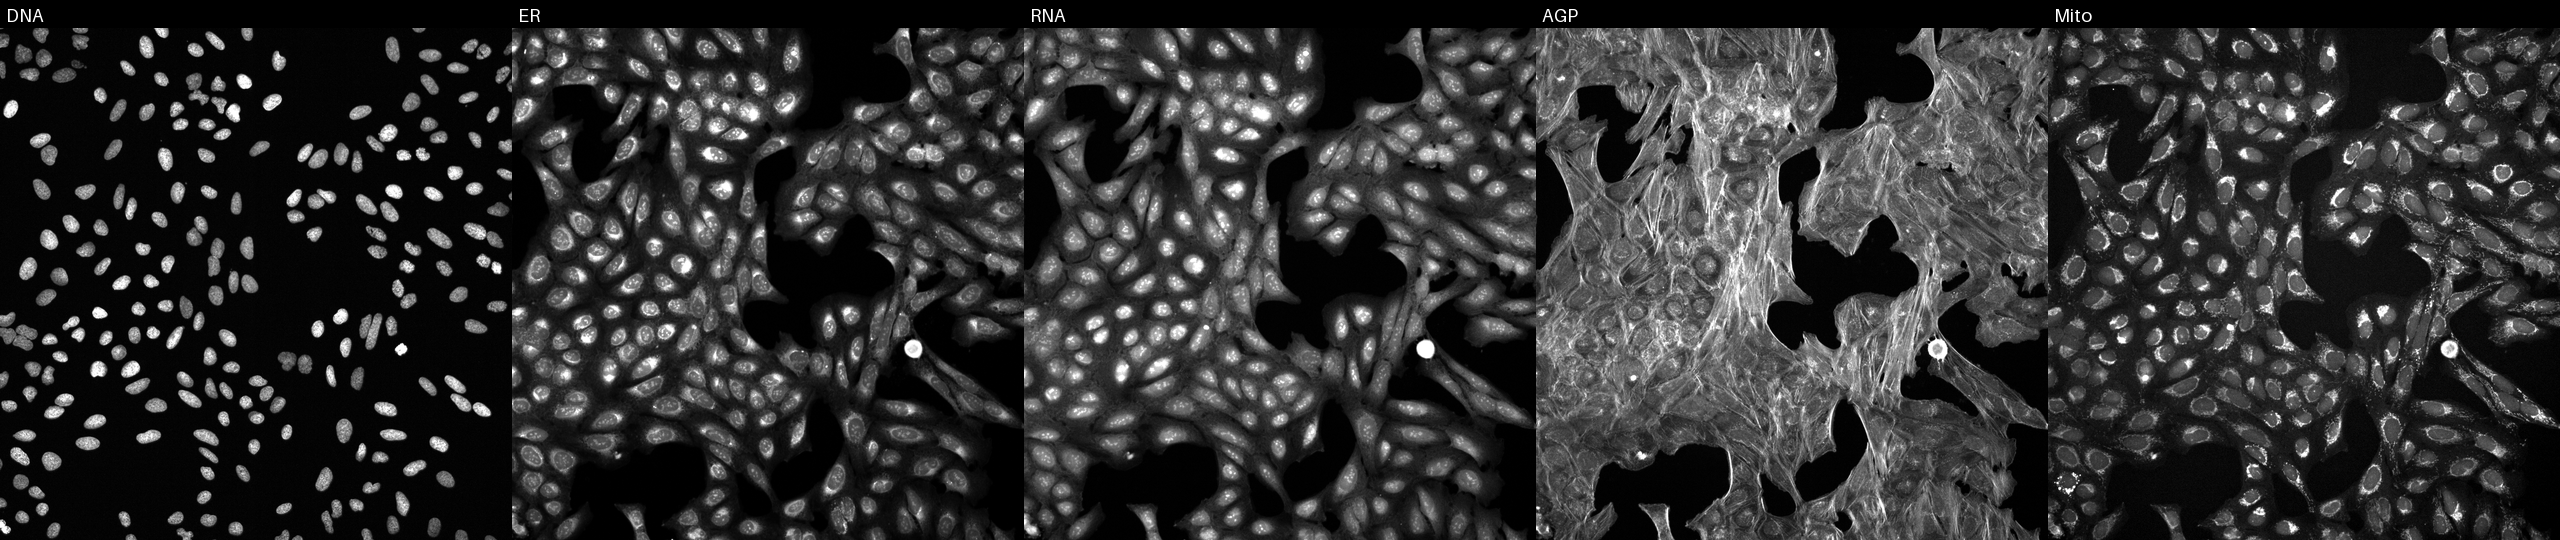
Five-channel Cell Painting image of U2OS cells perturbed with a small-molecule compound (InChIKey JPGQOUSTVILISH-UHFFFAOYSA-N). From left to right: DNA (nuclei); ER (endoplasmic reticulum); RNA (nucleoli and cytoplasmic RNA); AGP (actin cytoskeleton, Golgi, and plasma membrane); Mito (mitochondria).